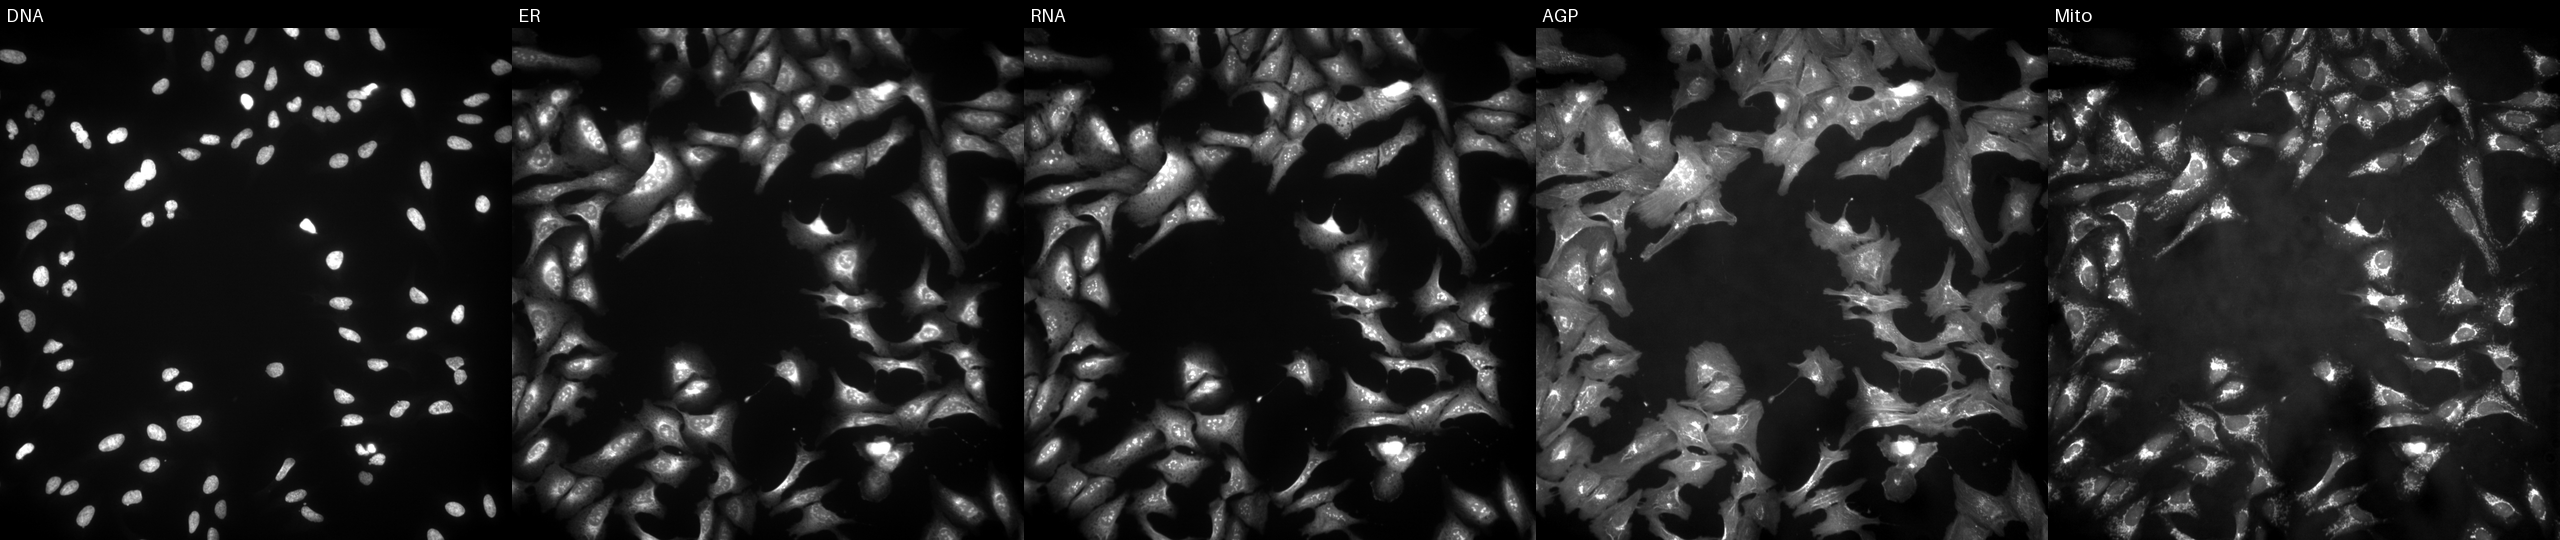
Five-channel Cell Painting image of U2OS cells overexpressing BTBD1 via ORF transduction (JUMP id JCP2022_903176). Panels show, left to right, DNA, ER, RNA, AGP, and Mito.